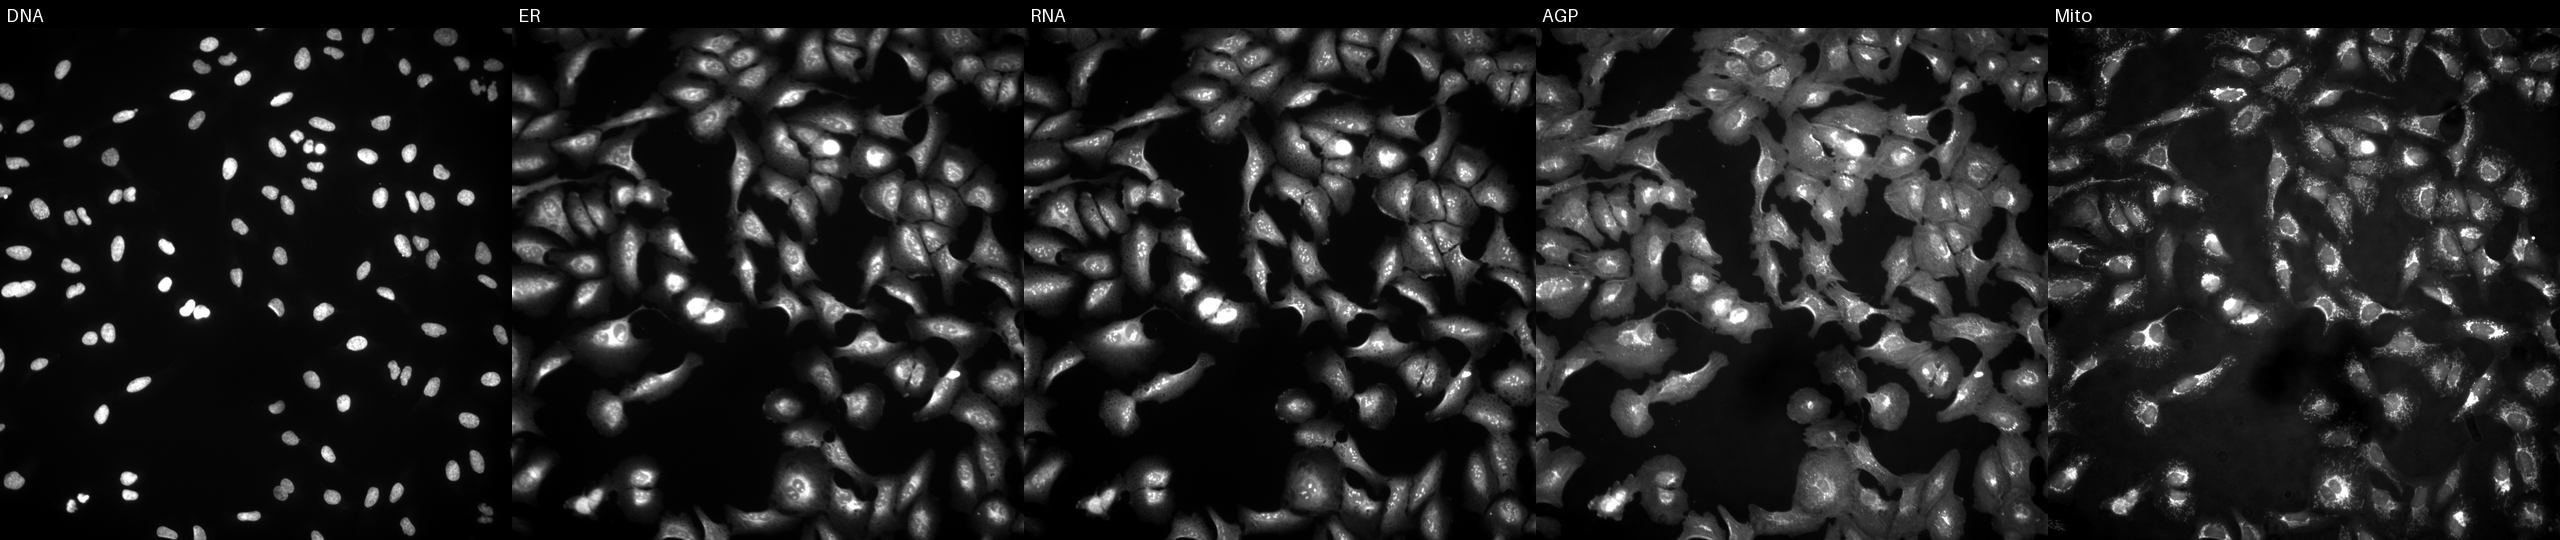
This image strip shows the five Cell Painting channels for a single field of U2OS cells overexpressing CD36 via ORF transduction. From left to right: Hoechst 33342, concanavalin A, SYTO 14, phalloidin and WGA, MitoTracker.